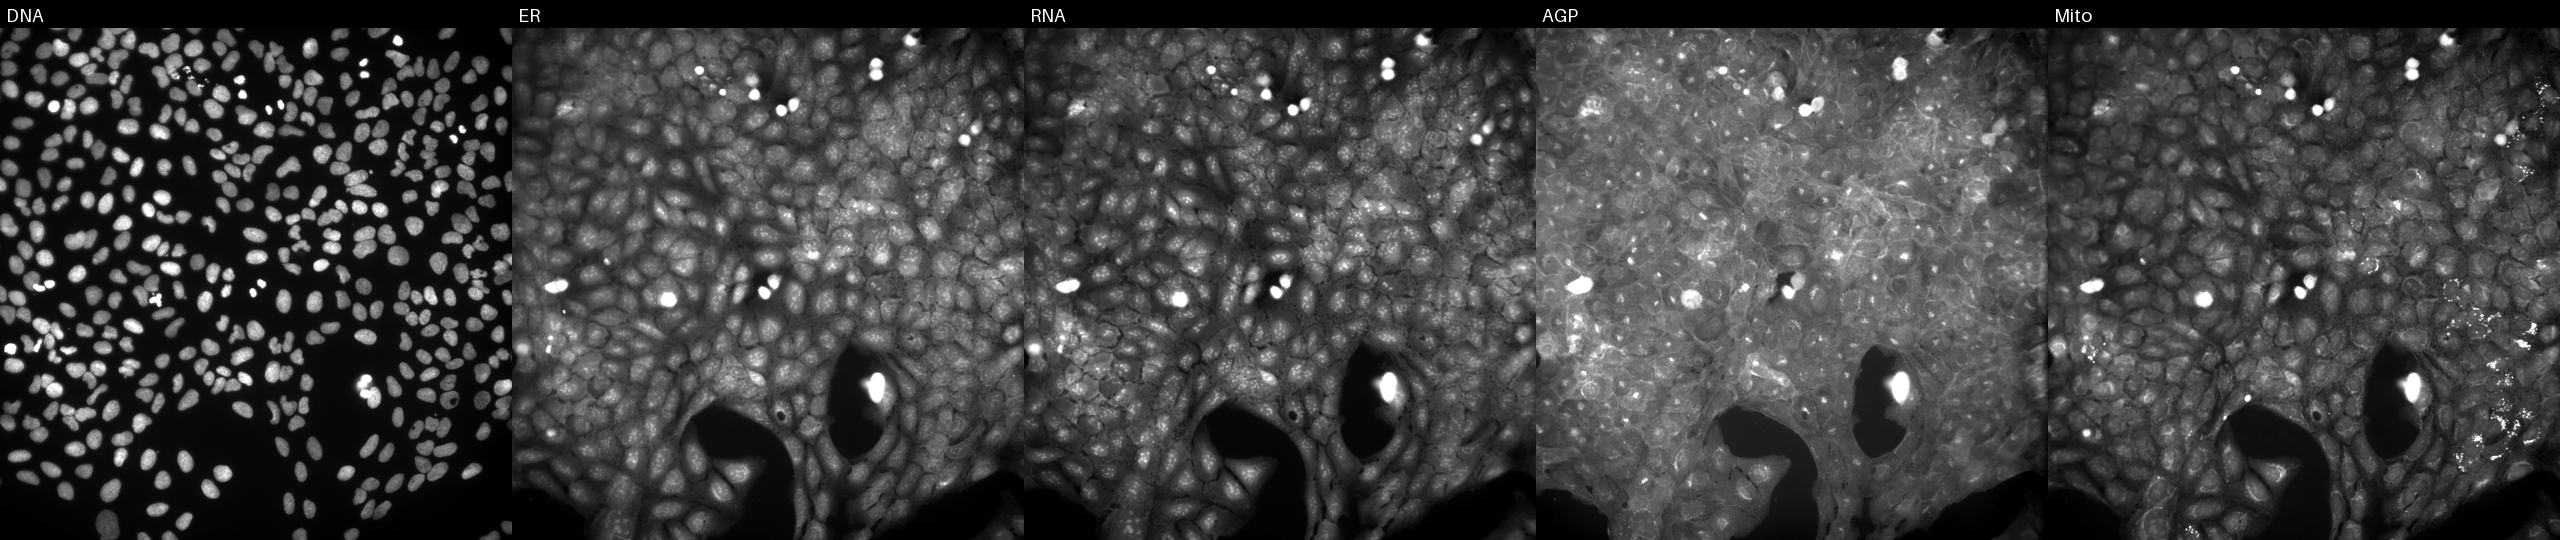
This image strip shows the five Cell Painting channels for a single field of U2OS cells exposed to the positive-control compound quinidine (JUMP id JCP2022_050797). Channels (left→right): DNA (nuclei); ER (endoplasmic reticulum); RNA (nucleoli and cytoplasmic RNA); AGP (actin cytoskeleton, Golgi, and plasma membrane); Mito (mitochondria).